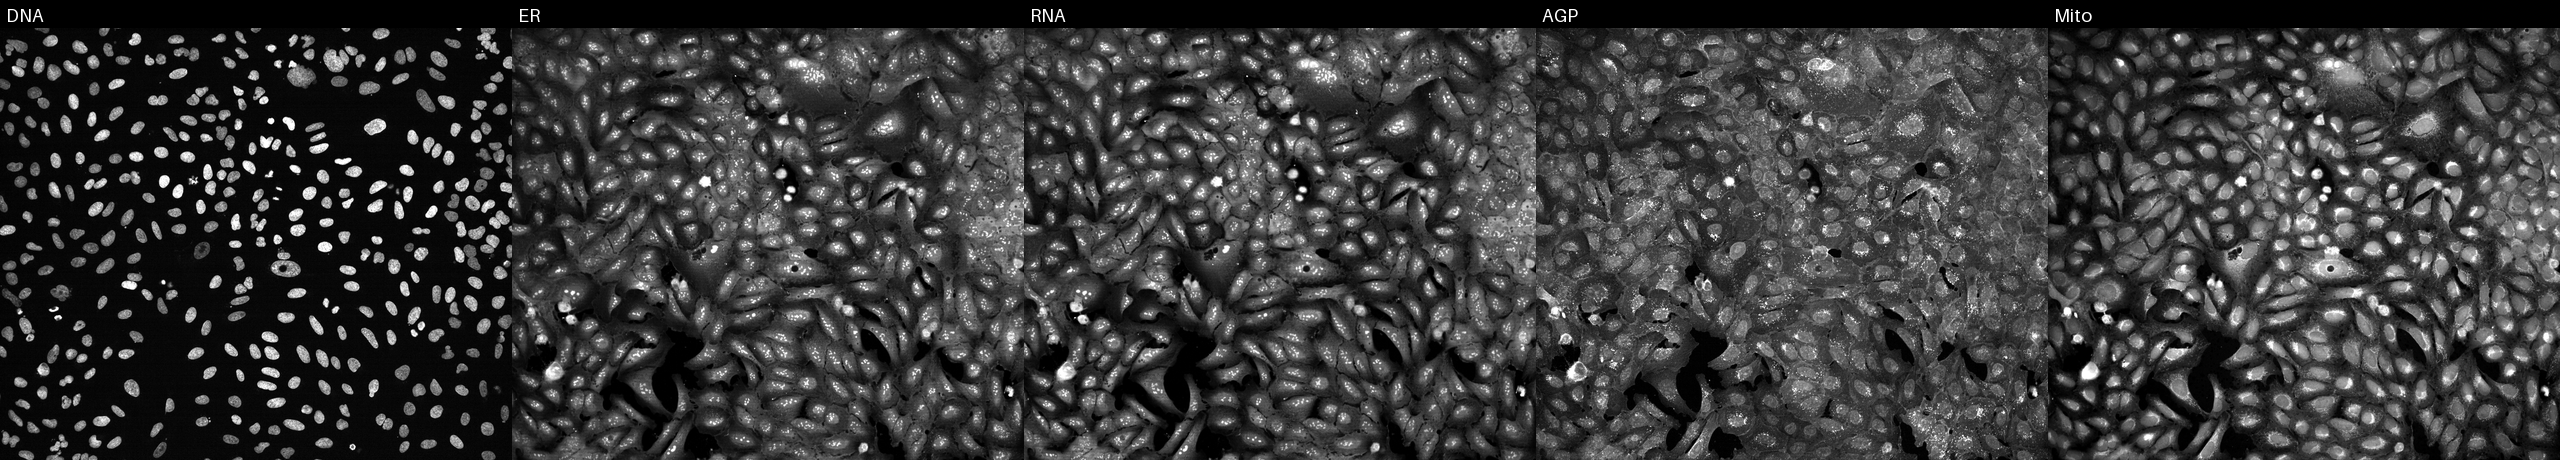
U2OS cells, Cell Painting assay, with TSTA3 knocked out by CRISPR (JUMP id JCP2022_807376). The five panels, left to right, show DNA, ER, RNA, AGP, and Mito. Each panel is percentile-stretched 16-bit fluorescence. Source 13, plate CP-CC9-R1-02, well D15.